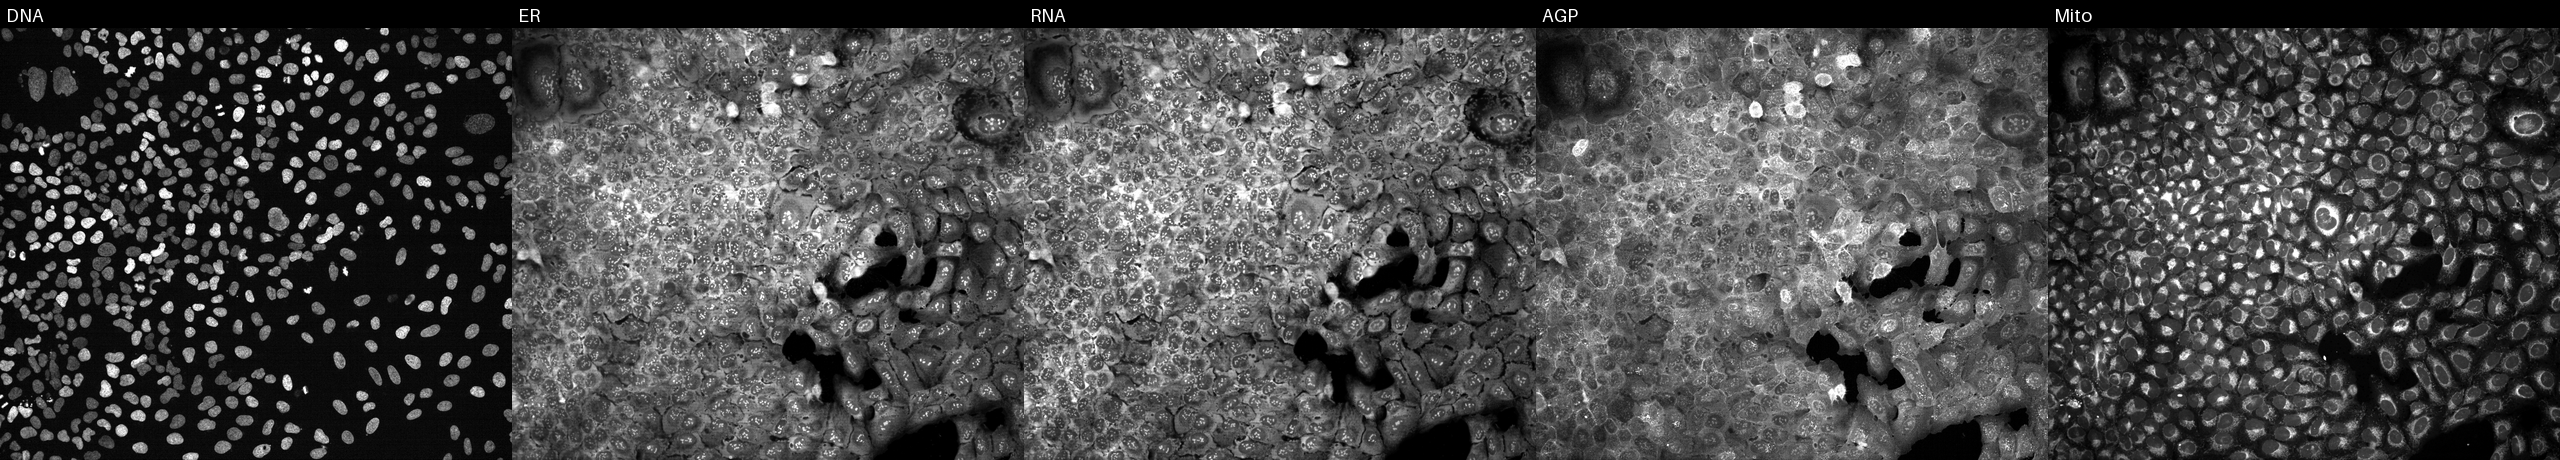
U2OS cells, Cell Painting assay, following CRISPR knockout of PDCD6 (JUMP id JCP2022_804979). The five panels, left to right, show DNA, ER, RNA, AGP, and Mito. Each panel is percentile-stretched 16-bit fluorescence.